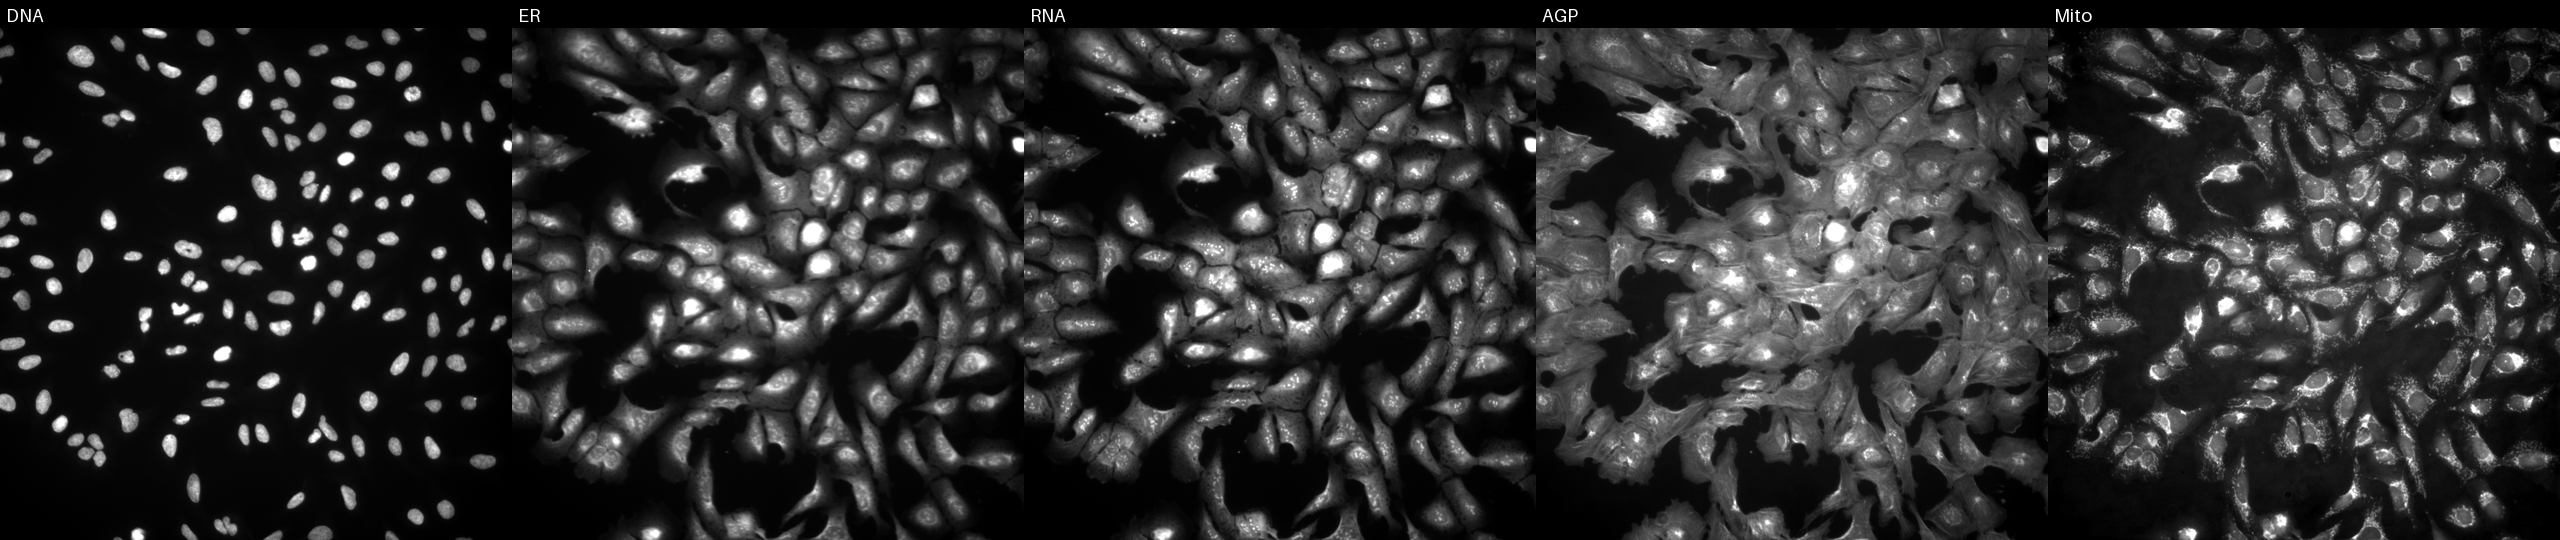
U2OS cells, Cell Painting assay, transduced with an ORF construct for HMX2. Panels show, left to right, DNA (nuclei); ER (endoplasmic reticulum); RNA (nucleoli and cytoplasmic RNA); AGP (actin cytoskeleton, Golgi, and plasma membrane); Mito (mitochondria). Each panel is percentile-stretched 16-bit fluorescence.